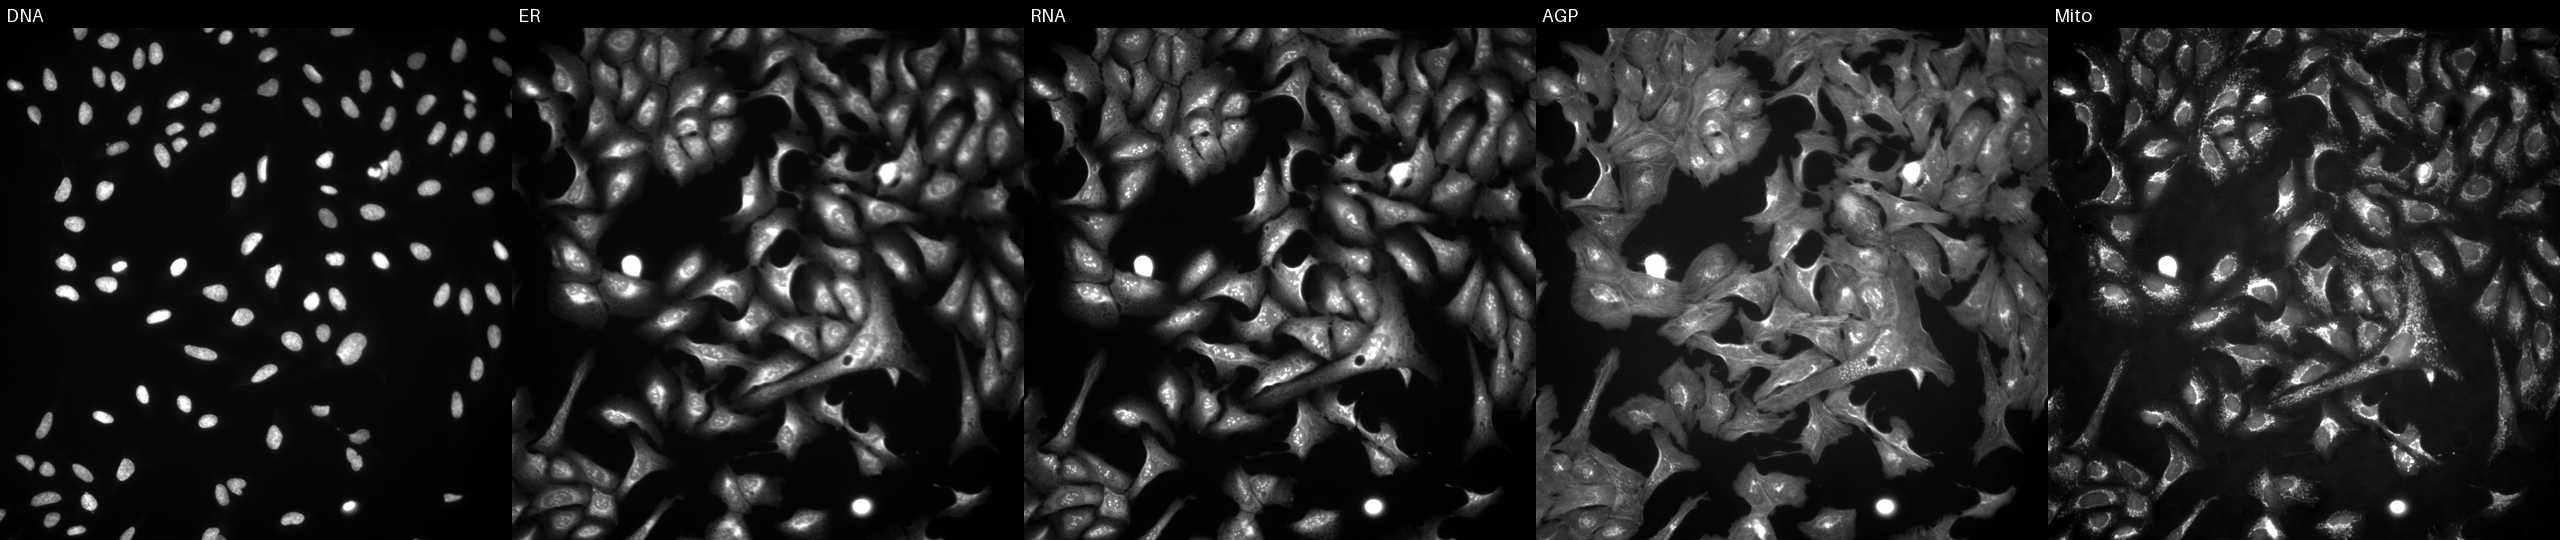
U2OS cells, Cell Painting assay, transduced with an ORF construct for MOB3C. The five panels, left to right, show DNA (nuclei); ER (endoplasmic reticulum); RNA (nucleoli and cytoplasmic RNA); AGP (actin cytoskeleton, Golgi, and plasma membrane); Mito (mitochondria). Each panel is percentile-stretched 16-bit fluorescence.